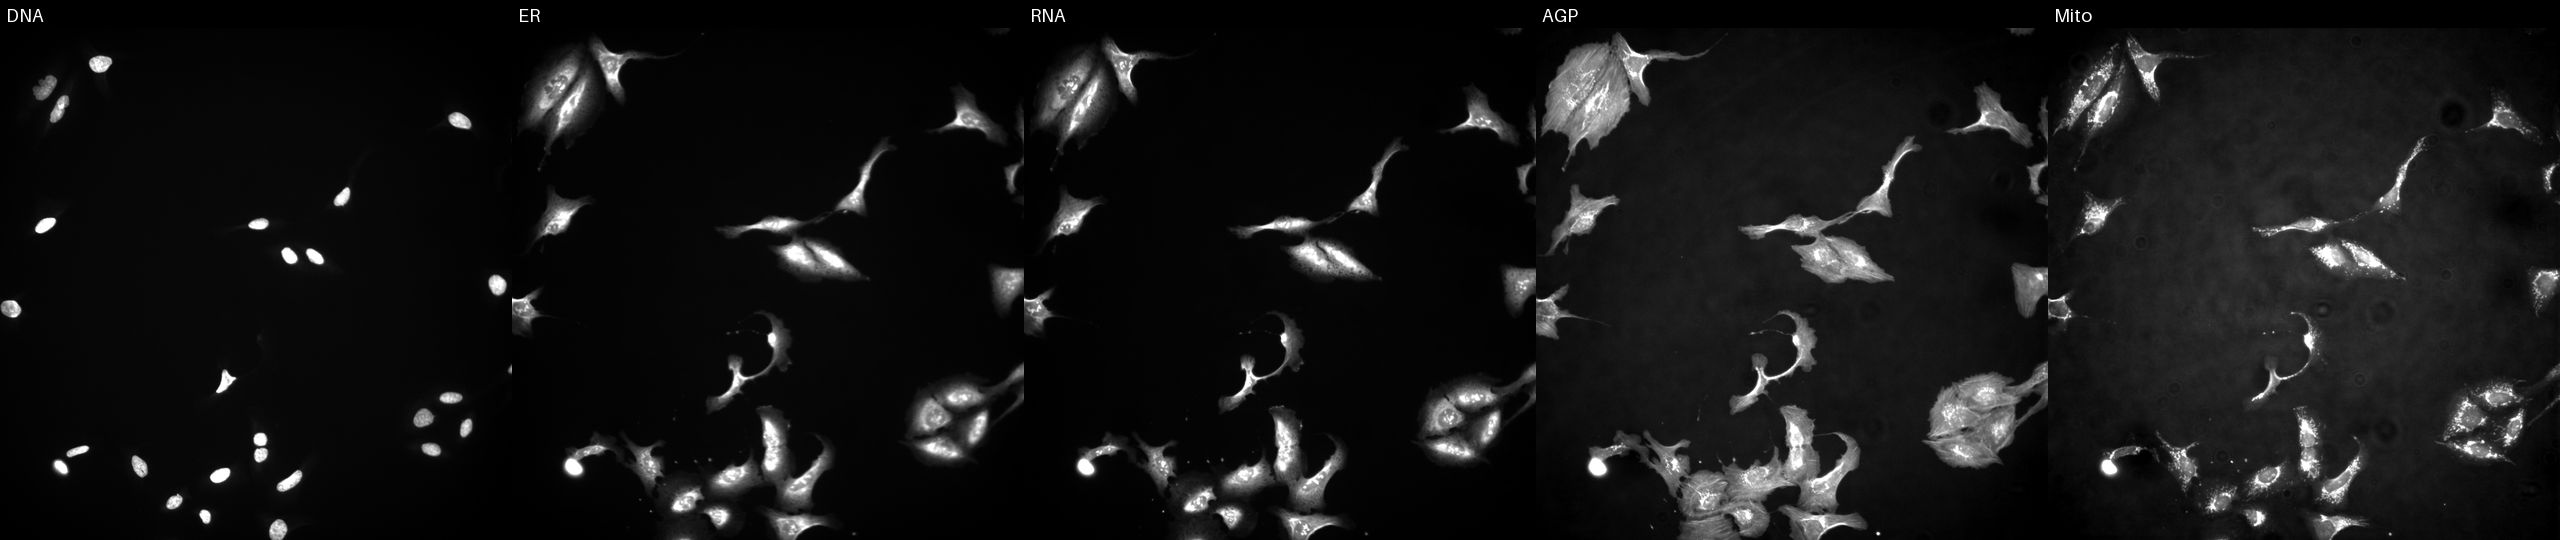
JUMP Cell Painting — ORF plate. U2OS cells transduced with an ORF construct for ADAMTS1. The five panels, left to right, show DNA, ER, RNA, AGP, and Mito.